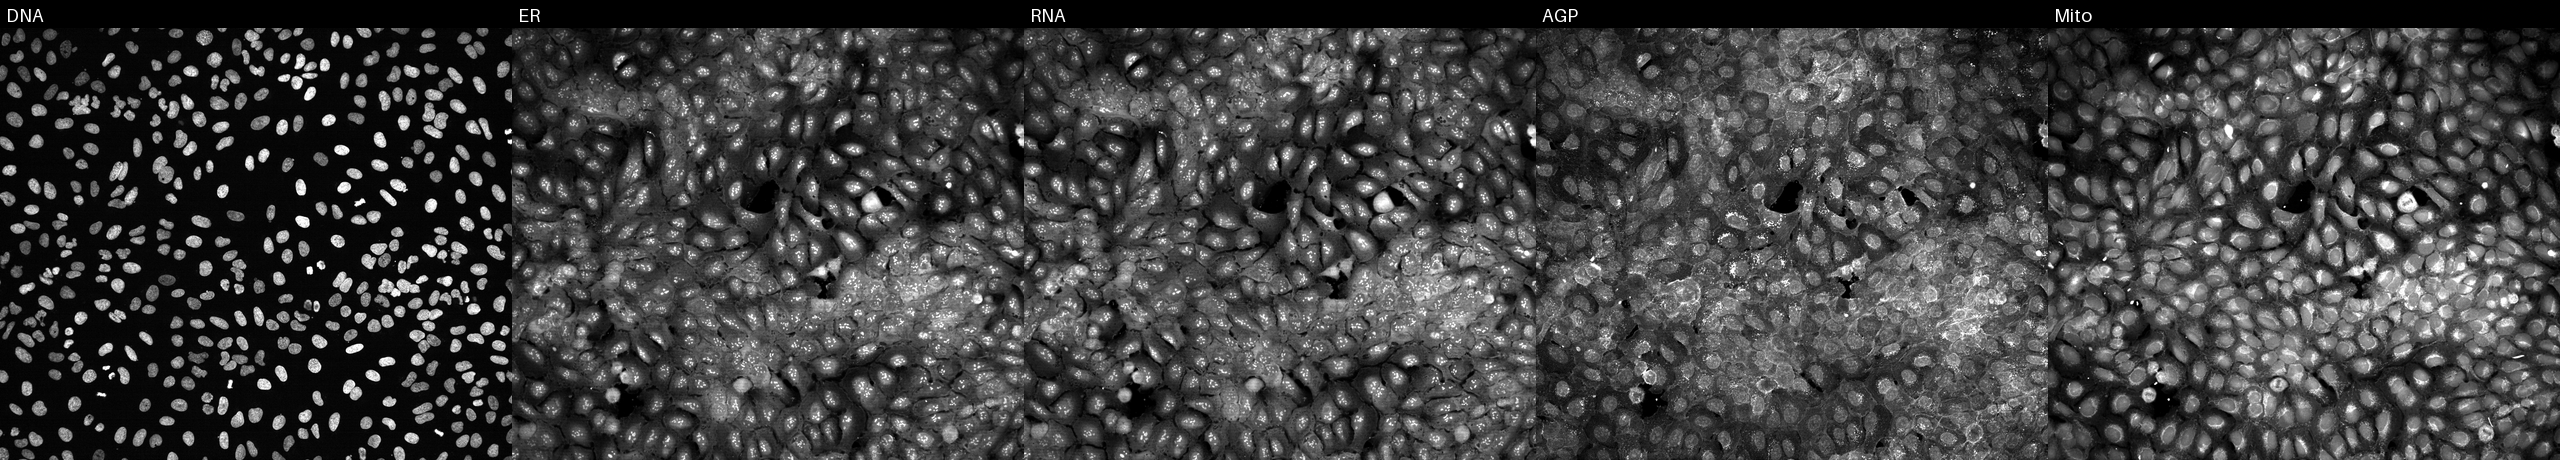
Five-channel Cell Painting image of U2OS cells CRISPR-edited to disrupt LIG4 (JUMP id JCP2022_803839). The five panels, left to right, show DNA, ER, RNA, AGP, and Mito. Source 13, plate CP-CC9-R1-01, well C07.